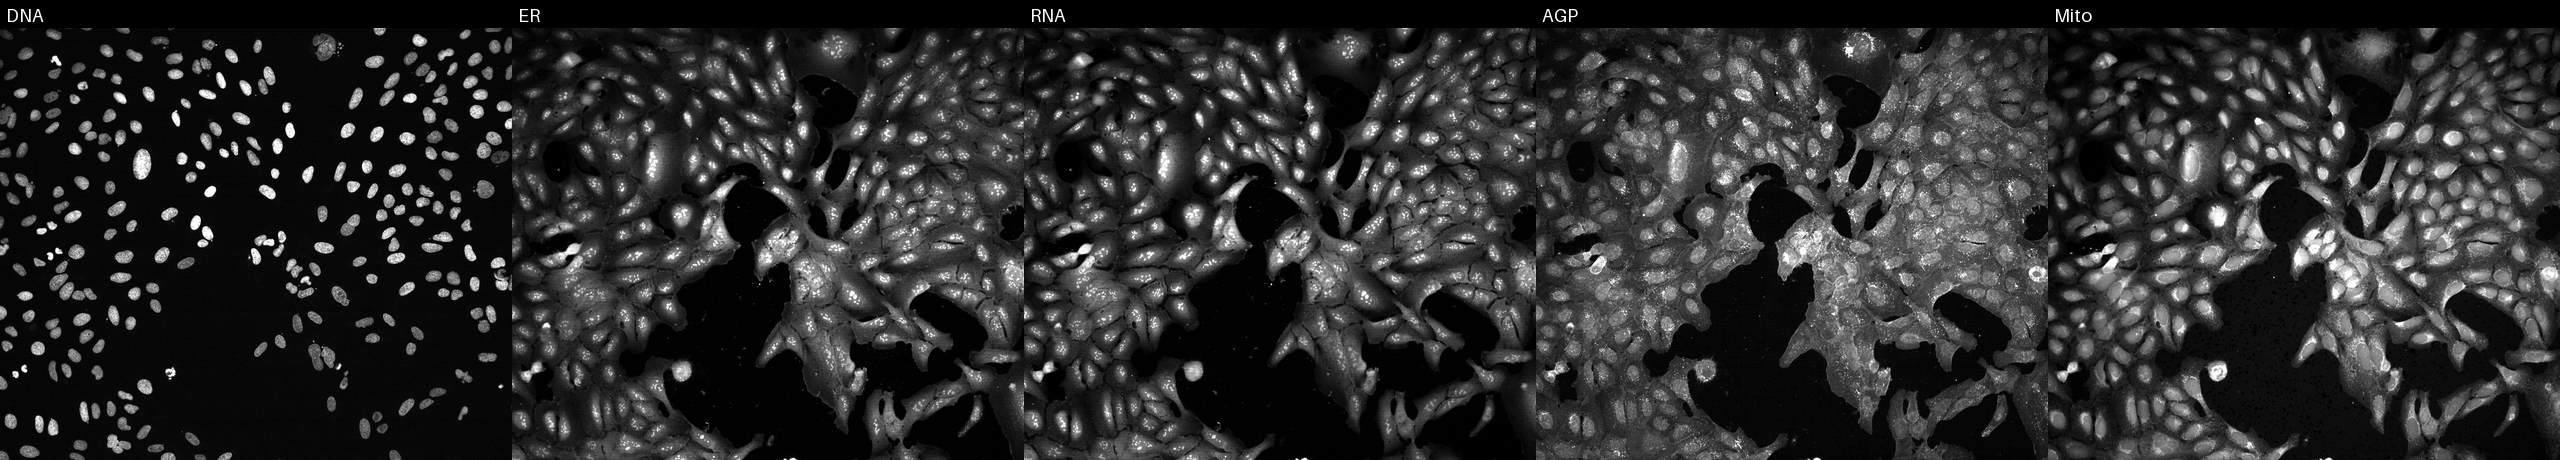
High-content fluorescence microscopy (Cell Painting). Cell line: U2OS. Perturbation: with HSD17B13 knocked out by CRISPR (JUMP id JCP2022_803243). The five panels, left to right, show DNA (nuclei); ER (endoplasmic reticulum); RNA (nucleoli and cytoplasmic RNA); AGP (actin cytoskeleton, Golgi, and plasma membrane); Mito (mitochondria). Source 13, plate CP-CC9-R1-02, well N08.